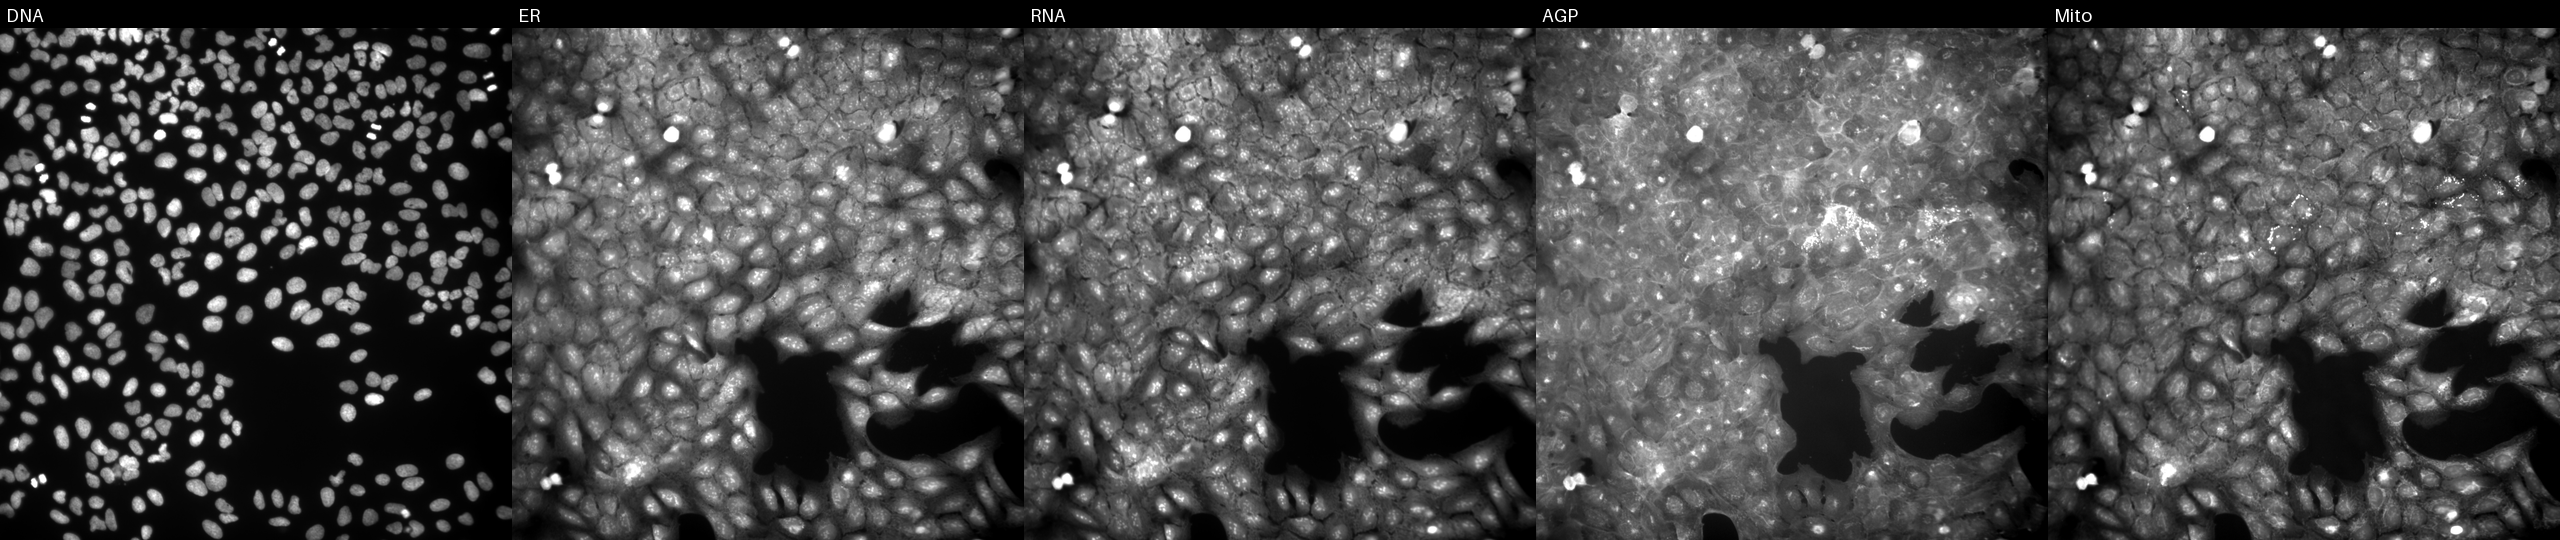
From left to right: DNA, ER, RNA, AGP, and Mito. U2OS osteosarcoma cells perturbed with a small-molecule compound [SMILES: CC(CCO)N=c1[nH]c2c(c(=O)n(C)c(=O)n2C)n1Cc1cccc(Br)c1] (JUMP id JCP2022_091837). Cell Painting assay, JUMP-CP dataset.